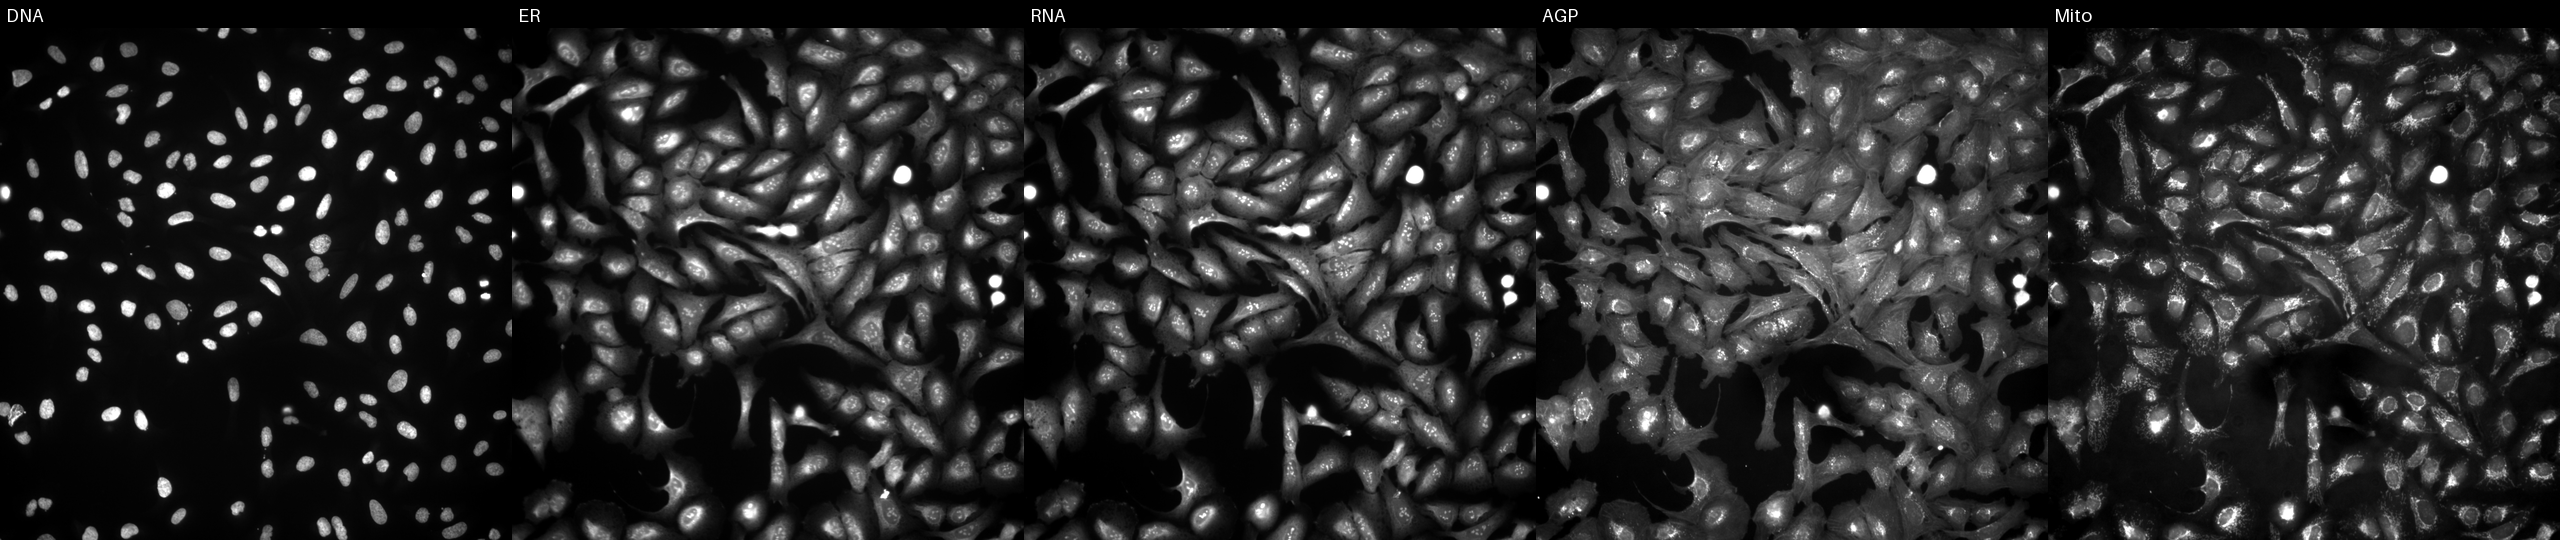
U2OS cells, Cell Painting assay, expressing LUCIFERASE (ORF negative control). The five panels, left to right, show DNA, ER, RNA, AGP, and Mito. Each panel is percentile-stretched 16-bit fluorescence.